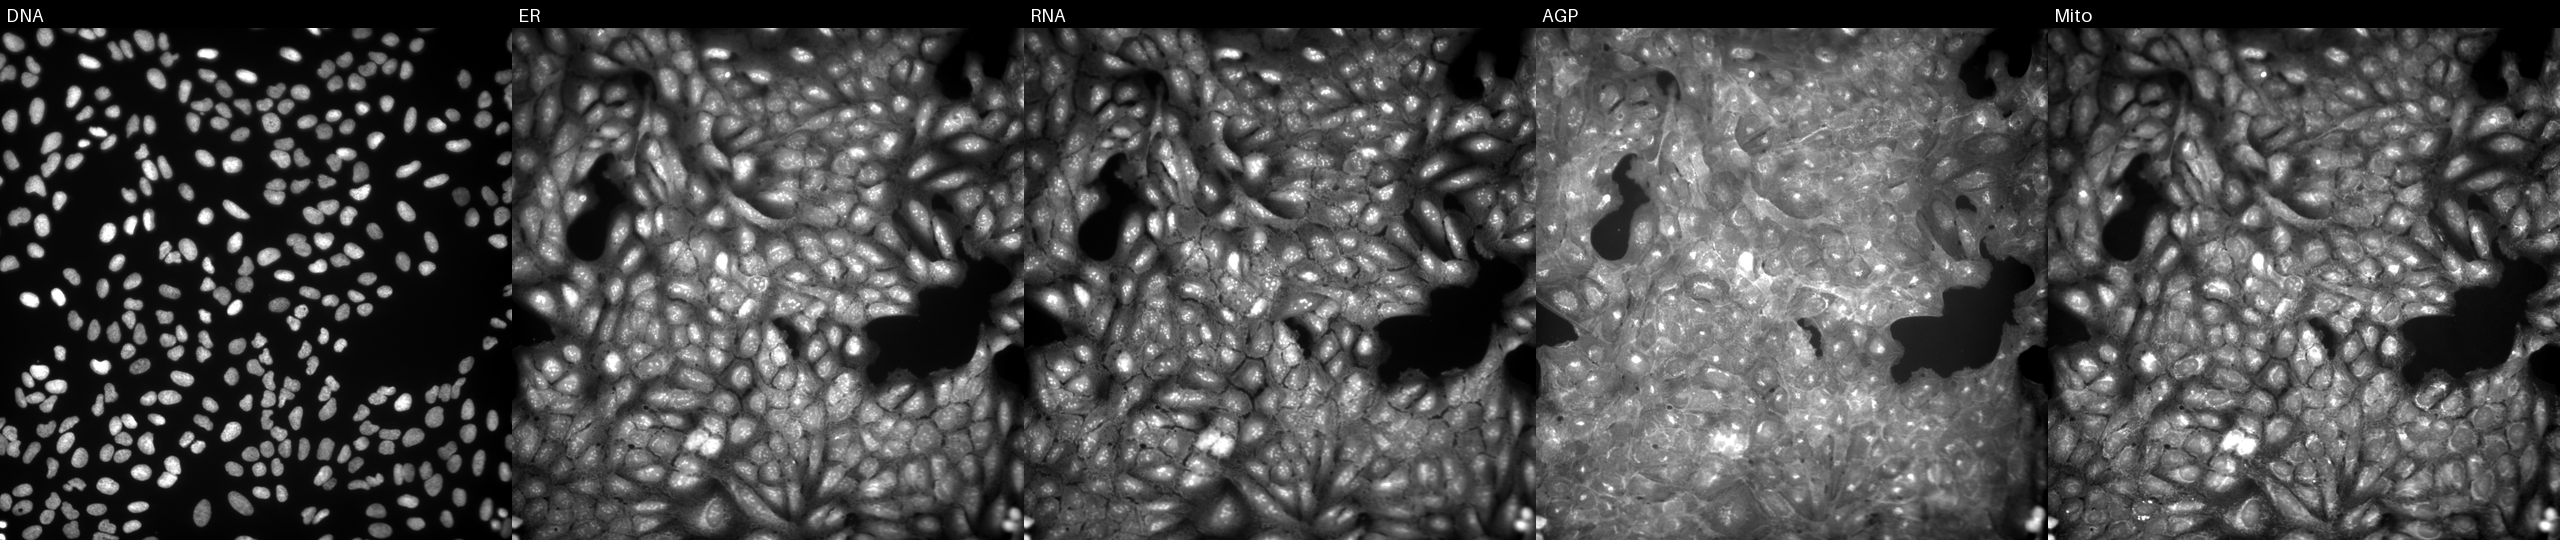
This image strip shows the five Cell Painting channels for a single field of U2OS cells perturbed with a small-molecule compound (InChIKey ZLXNYDKOUPTSMA-UHFFFAOYSA-N). Panels show, left to right, DNA, ER, RNA, AGP, and Mito.